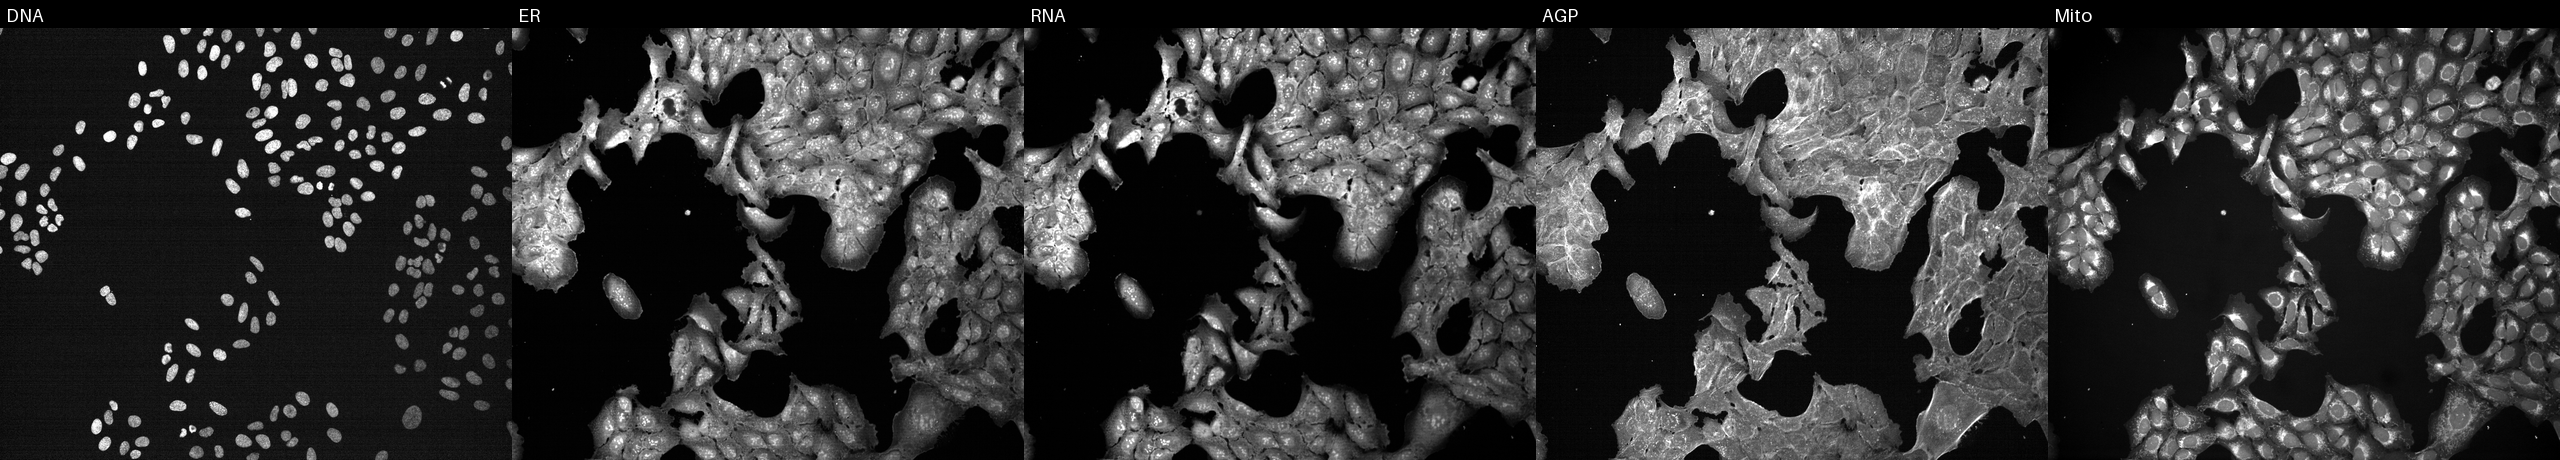
High-content fluorescence microscopy (Cell Painting). Cell line: U2OS. Perturbation: treated with a small-molecule compound (InChIKey KFAKESMKRPNZTM-UHFFFAOYSA-N) (JUMP id JCP2022_044197). From left to right: Hoechst 33342, concanavalin A, SYTO 14, phalloidin and WGA, MitoTracker.